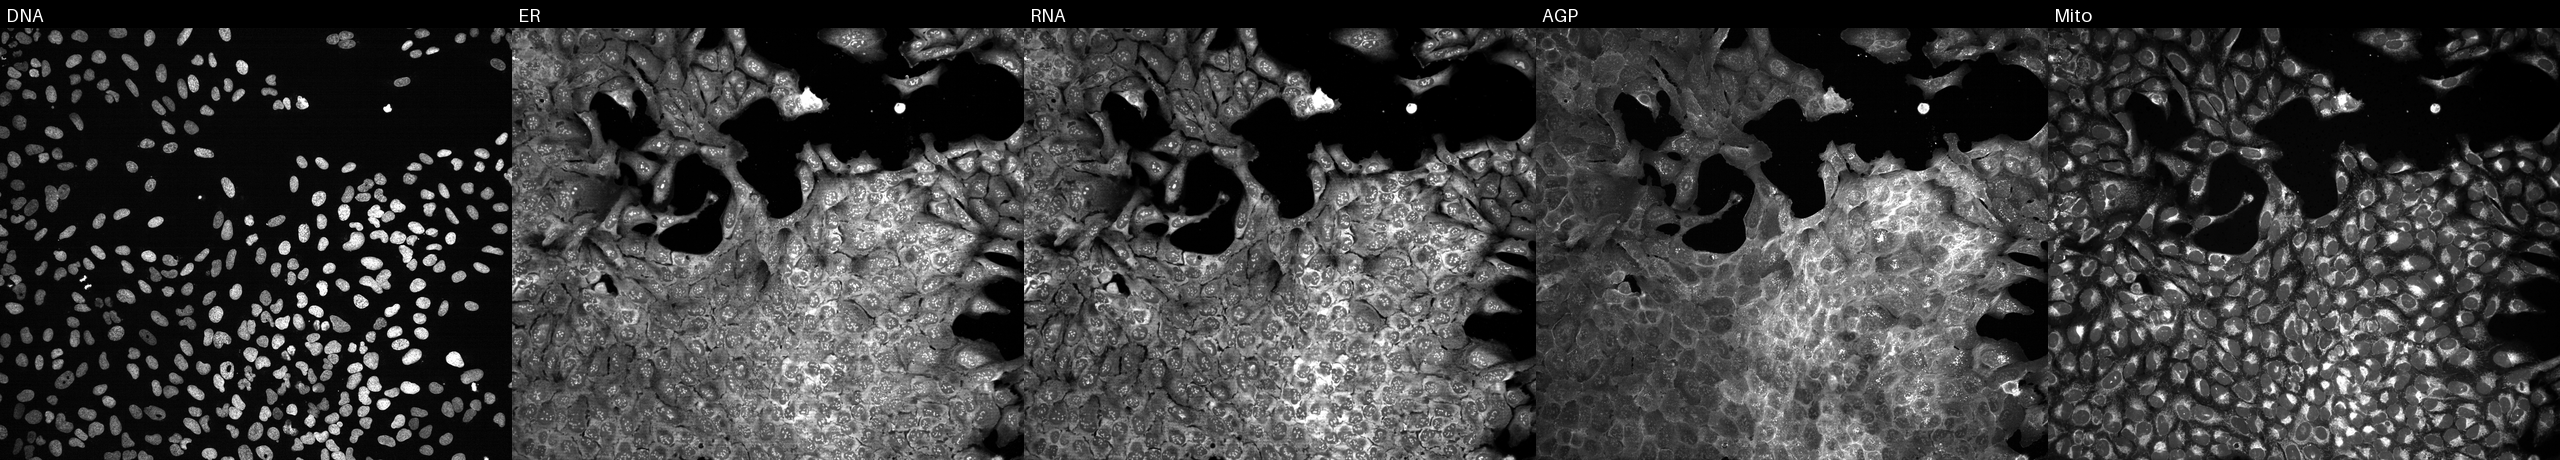
Five-channel Cell Painting image of U2OS cells CRISPR-edited to disrupt AZU1. Panels show, left to right, DNA (nuclei); ER (endoplasmic reticulum); RNA (nucleoli and cytoplasmic RNA); AGP (actin cytoskeleton, Golgi, and plasma membrane); Mito (mitochondria).